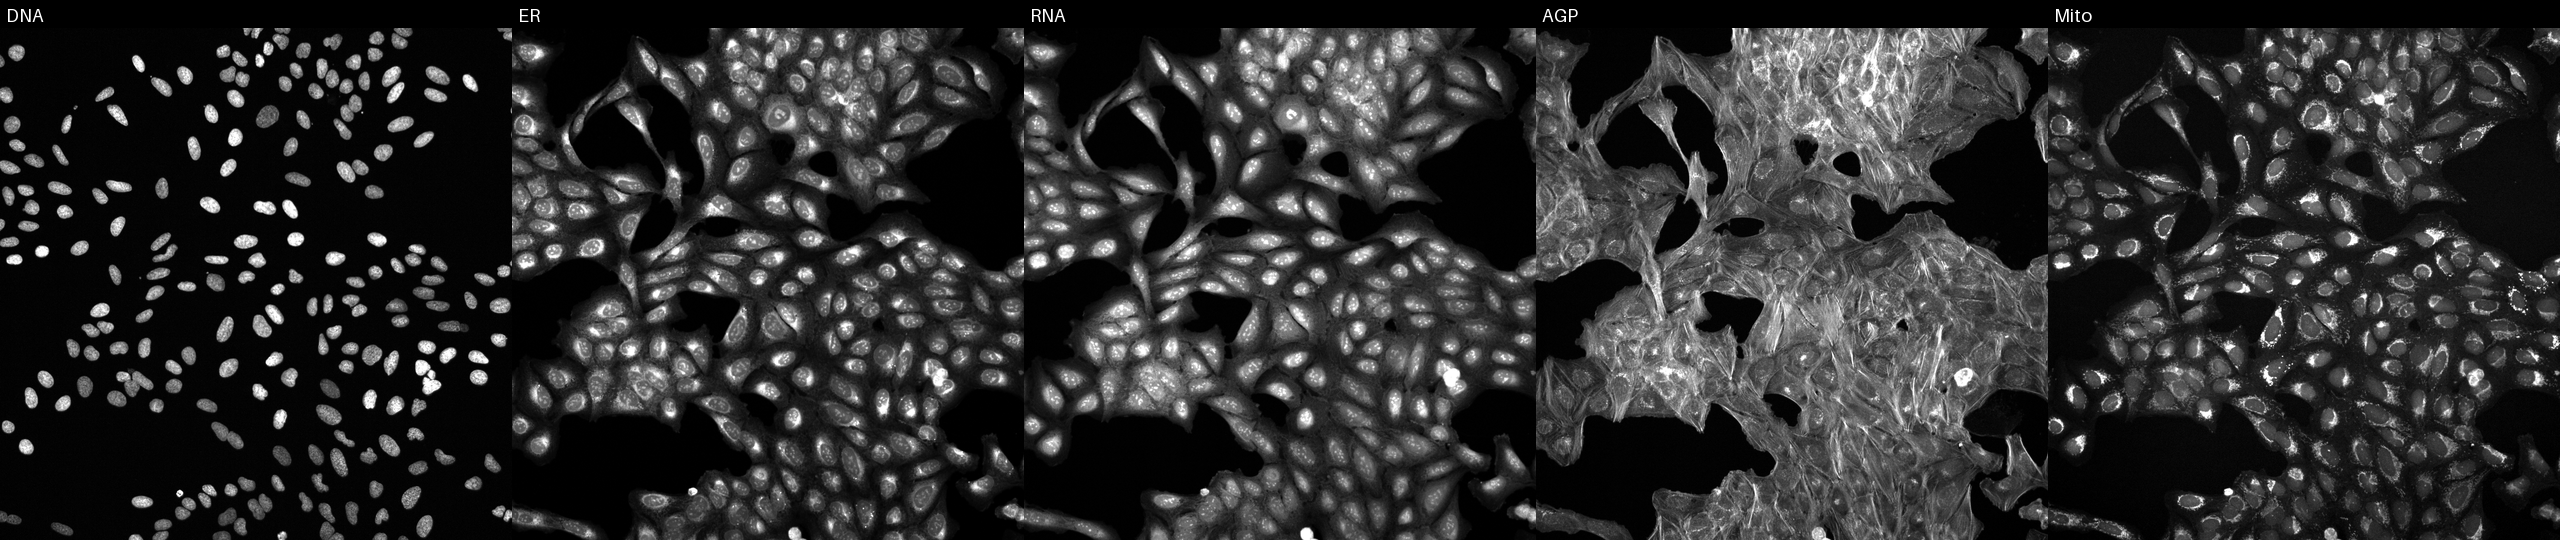
This image strip shows the five Cell Painting channels for a single field of U2OS cells treated with a small-molecule compound (InChIKey YCWKACIMRACSAC-UHFFFAOYSA-N) [SMILES: CCC(C)NS(=O)(=O)c1cc(-c2nnc(C)o2)cs1] (JUMP id JCP2022_107643). Channels (left→right): DNA (nuclei); ER (endoplasmic reticulum); RNA (nucleoli and cytoplasmic RNA); AGP (actin cytoskeleton, Golgi, and plasma membrane); Mito (mitochondria).